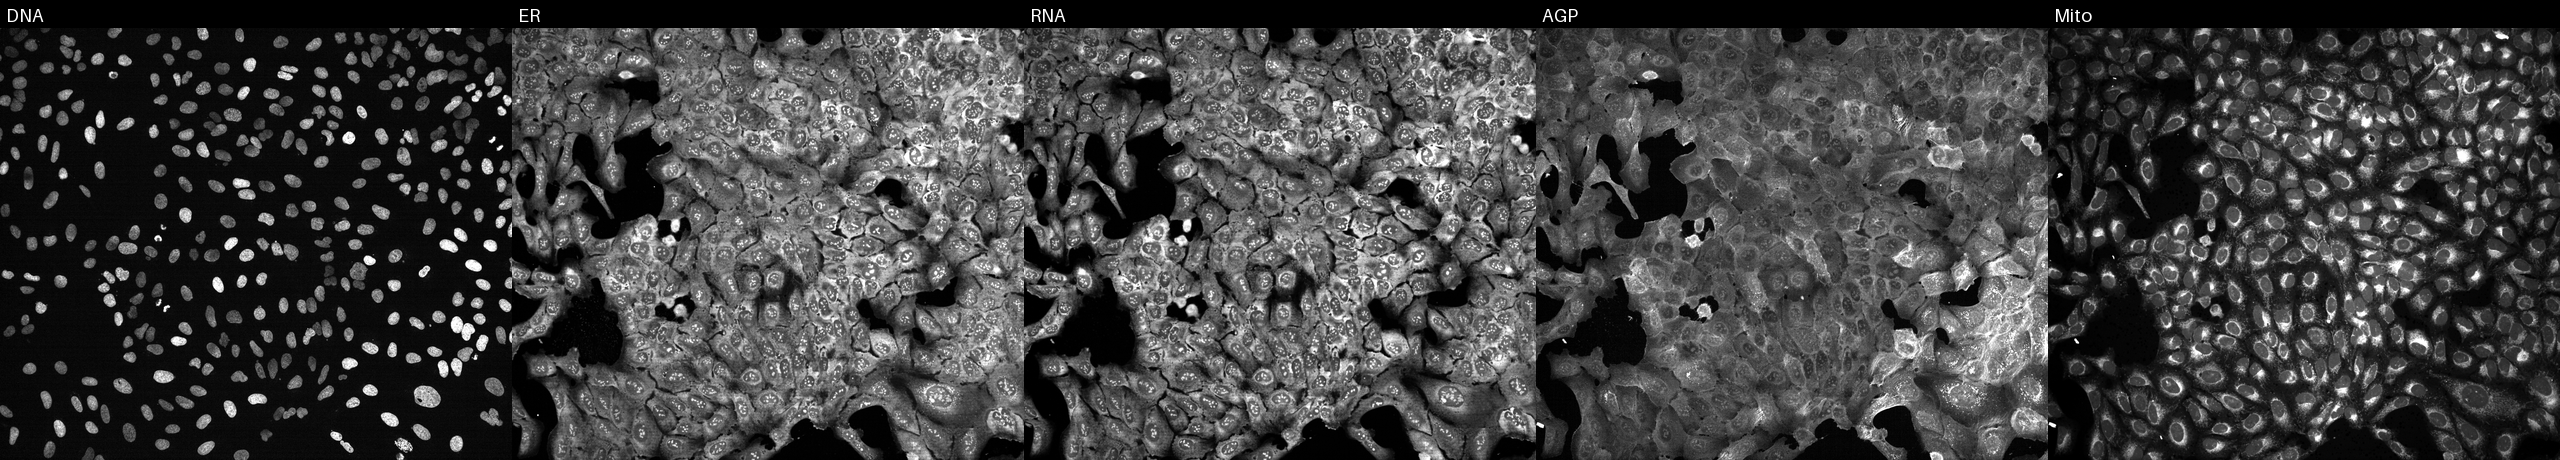
Five-channel Cell Painting image of U2OS cells CRISPR-edited to disrupt CLEC1B. From left to right: DNA (nuclei); ER (endoplasmic reticulum); RNA (nucleoli and cytoplasmic RNA); AGP (actin cytoskeleton, Golgi, and plasma membrane); Mito (mitochondria).